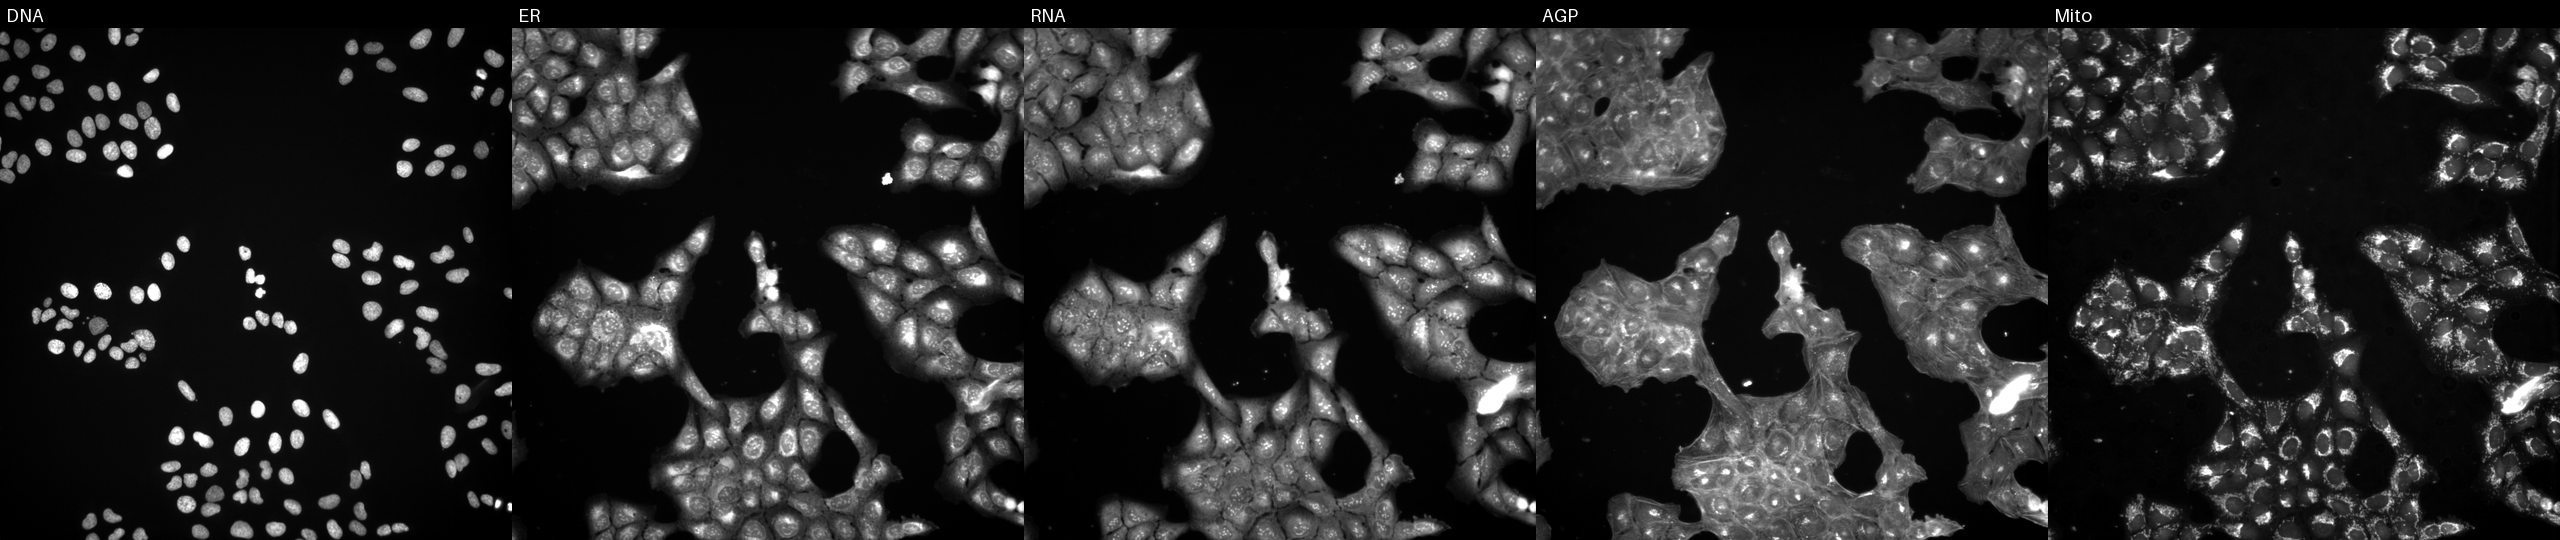
U2OS cells, Cell Painting assay, treated with a small-molecule compound (InChIKey BFEGDSQYXXMYJE-UHFFFAOYSA-N) (JUMP id JCP2022_005925). From left to right: Hoechst 33342, concanavalin A, SYTO 14, phalloidin and WGA, MitoTracker. Each panel is percentile-stretched 16-bit fluorescence.